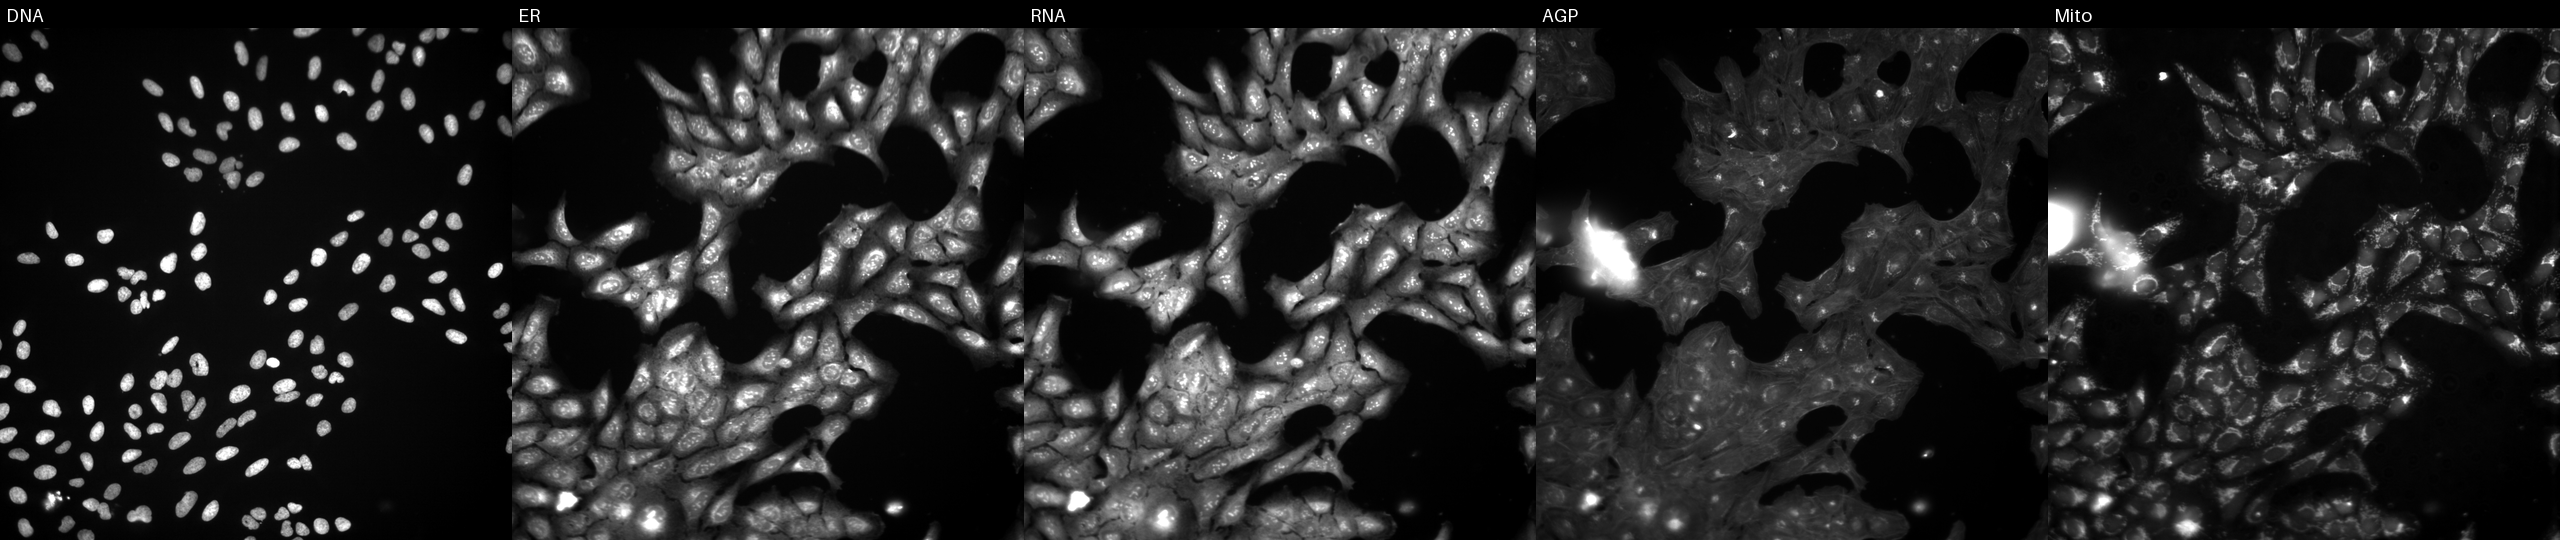
This image strip shows the five Cell Painting channels for a single field of U2OS cells perturbed with a small-molecule compound (InChIKey LPYXWGMUVRGUOY-UHFFFAOYSA-N) (JUMP id JCP2022_050997). The five panels, left to right, show DNA (nuclei); ER (endoplasmic reticulum); RNA (nucleoli and cytoplasmic RNA); AGP (actin cytoskeleton, Golgi, and plasma membrane); Mito (mitochondria). Source 3, plate JCPQC052, well A03.